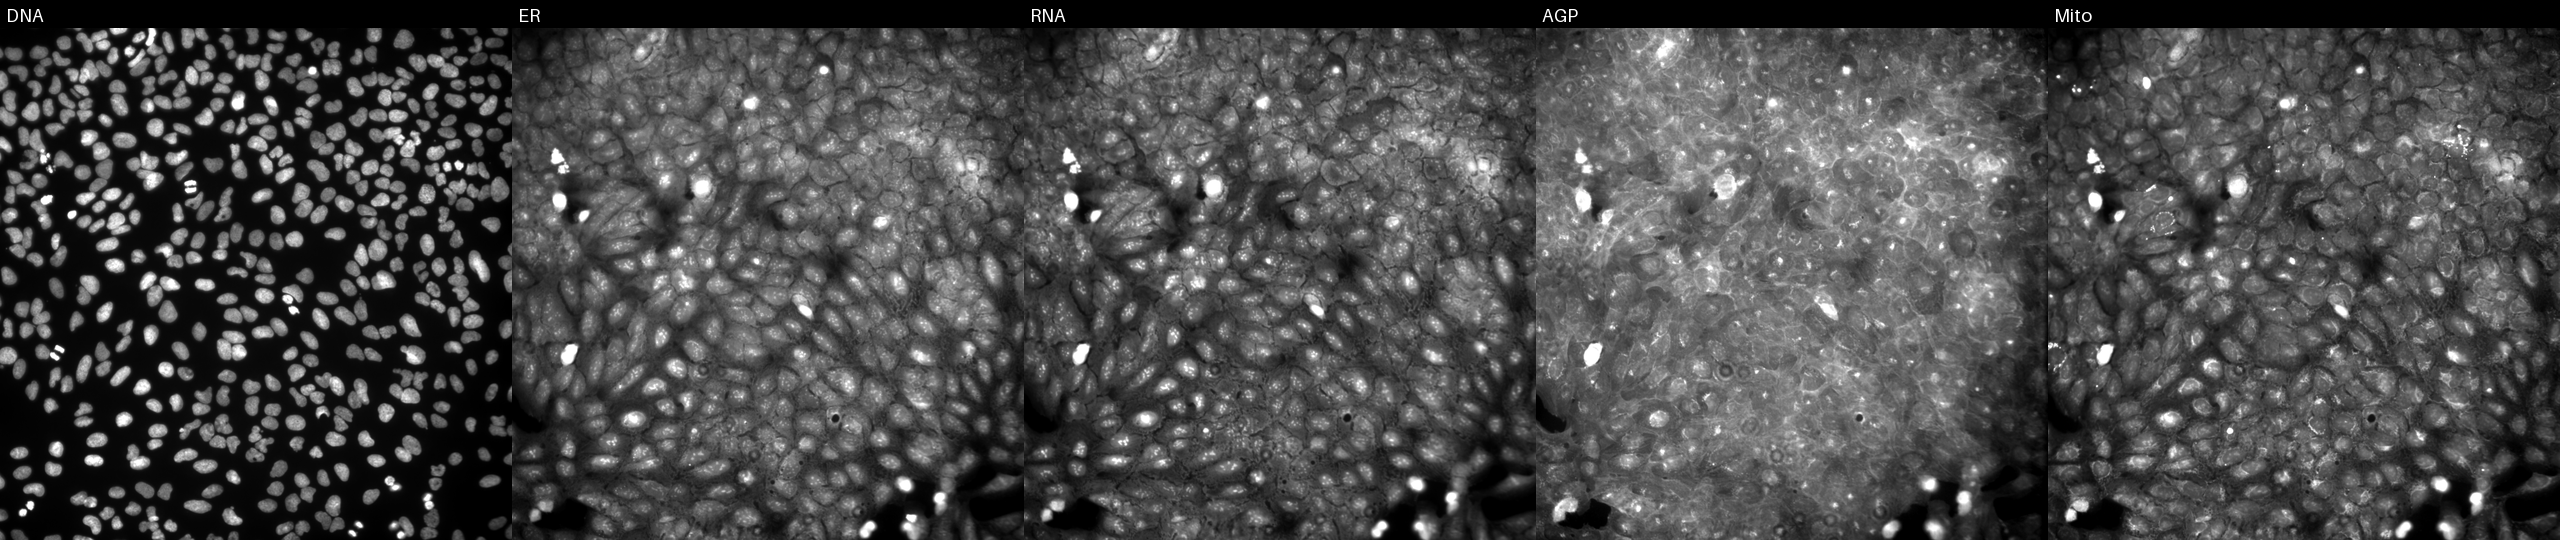
Five-channel Cell Painting image of U2OS cells perturbed with a small-molecule compound (InChIKey CMTMTLVIGYPLGJ-UHFFFAOYSA-N) (JUMP id JCP2022_012157). From left to right: DNA (nuclei); ER (endoplasmic reticulum); RNA (nucleoli and cytoplasmic RNA); AGP (actin cytoskeleton, Golgi, and plasma membrane); Mito (mitochondria). Source 9, plate GR00003382, well O40.